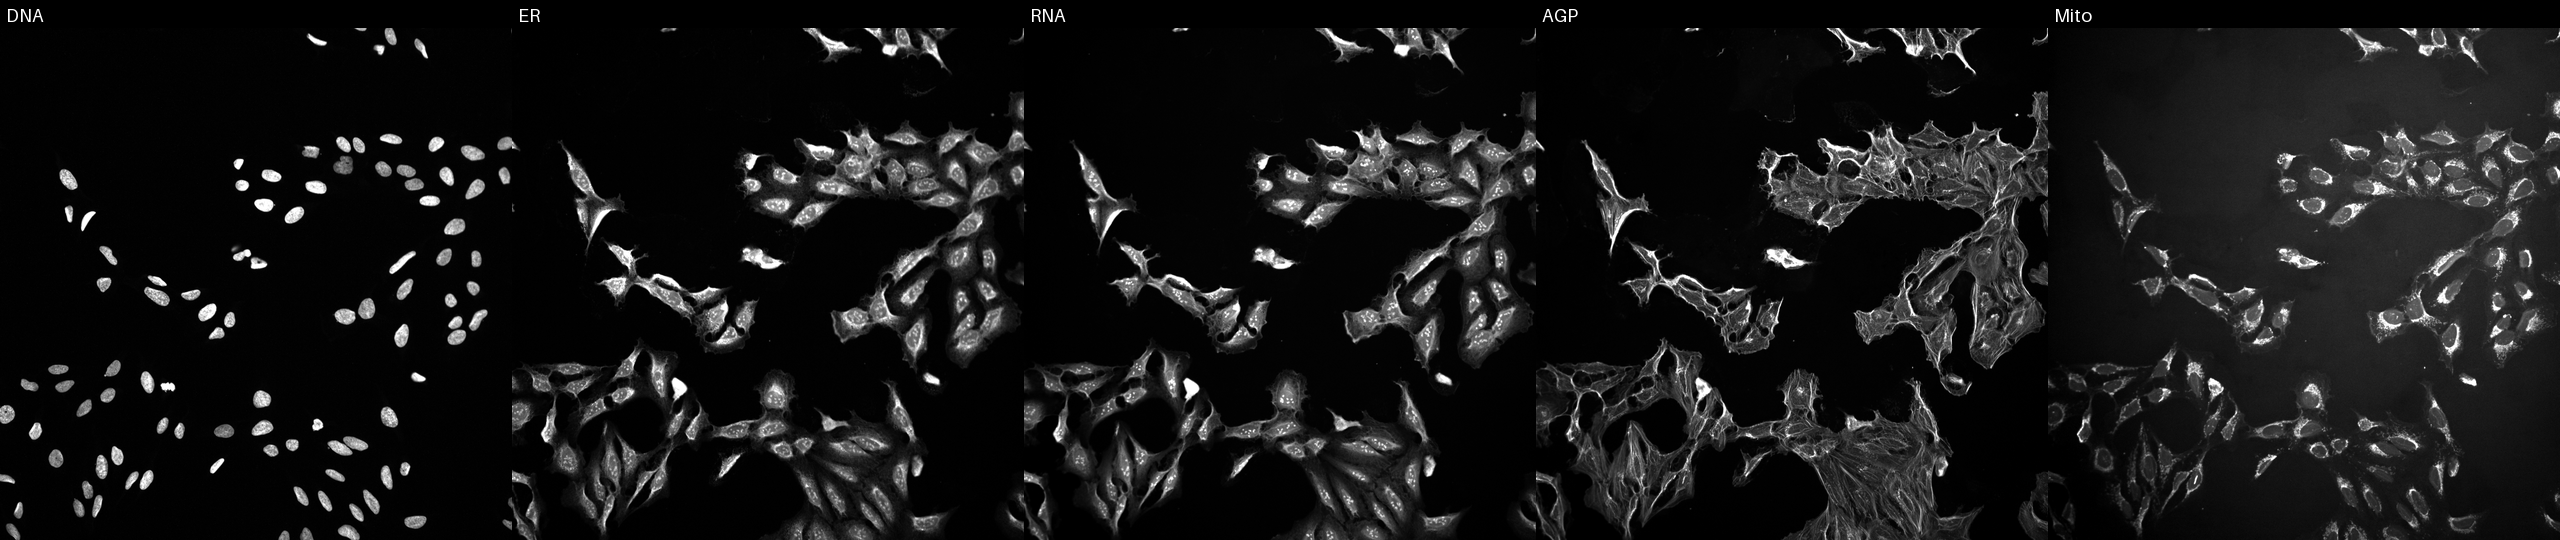
Five-channel Cell Painting image of U2OS cells treated with DMSO vehicle only (negative control). From left to right: Hoechst 33342, concanavalin A, SYTO 14, phalloidin and WGA, MitoTracker.